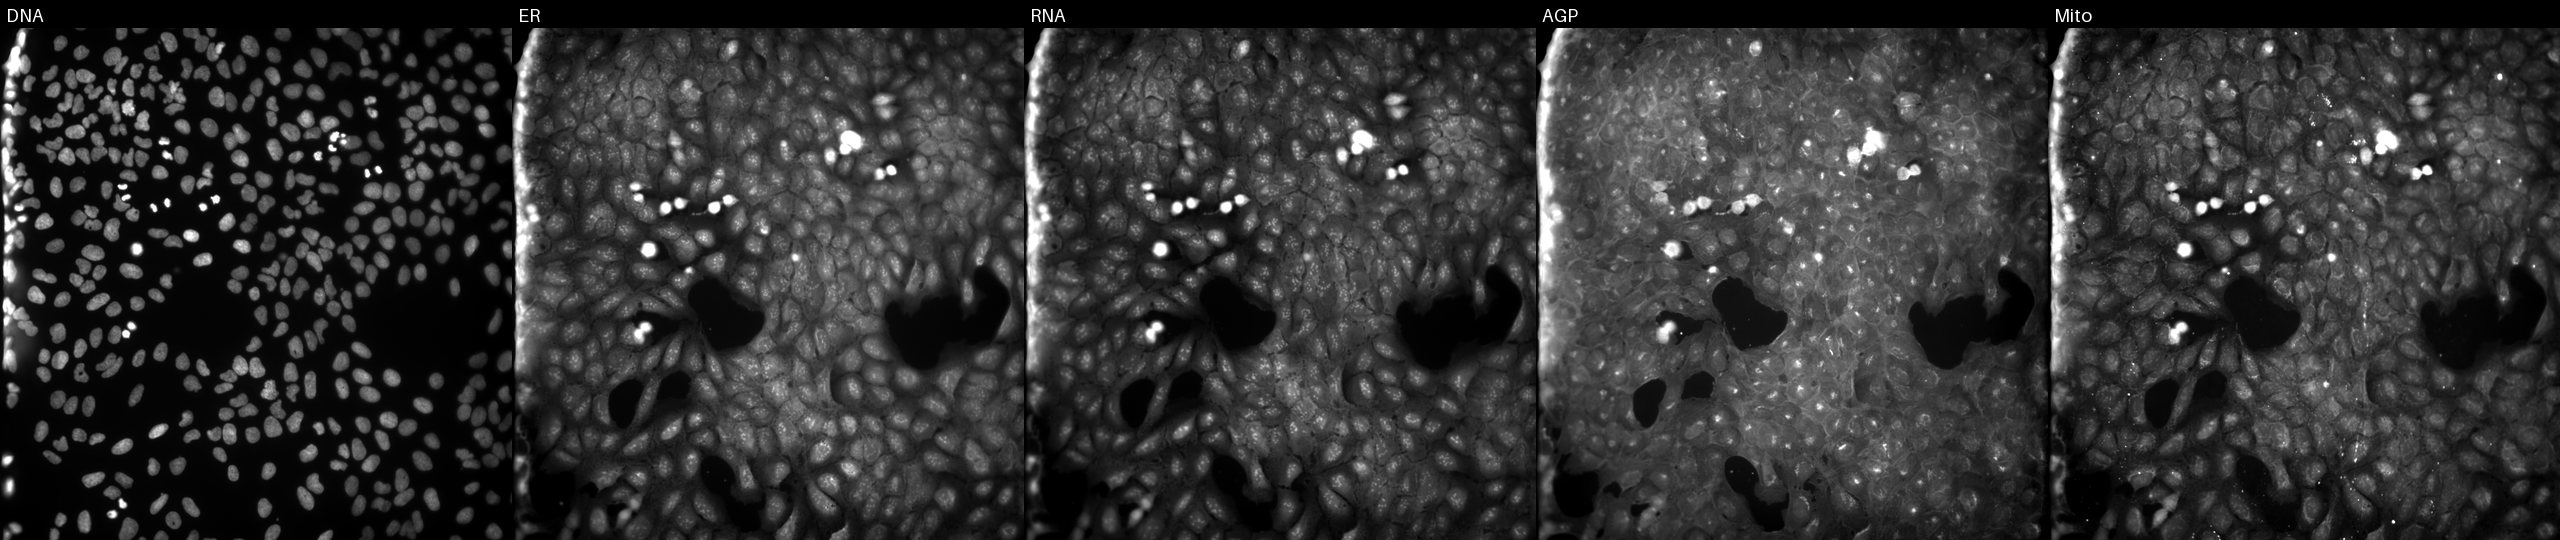
JUMP Cell Painting — COMPOUND plate. U2OS cells treated with a small-molecule compound (InChIKey CJIXBWWWARSVTD-UHFFFAOYSA-N) [SMILES: COc1ccc(N(C(=O)COc2ccccc2OC)S(=O)(=O)c2ccc(C)cc2)cc1]. Panels show, left to right, Hoechst 33342, concanavalin A, SYTO 14, phalloidin and WGA, MitoTracker. Source 9, plate GR00003381, well Q03.